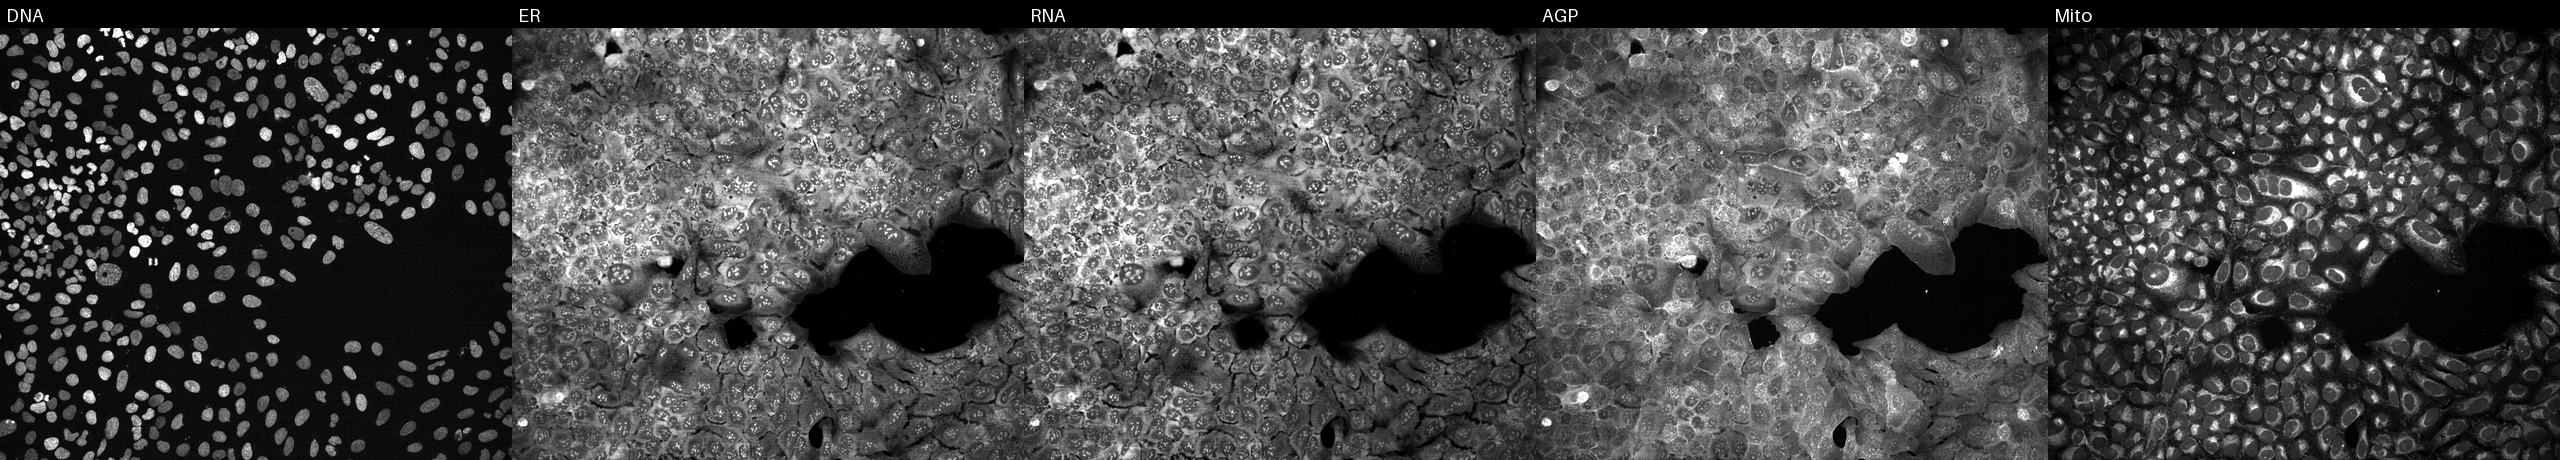
U2OS cells, Cell Painting assay, CRISPR-edited to disrupt CSGALNACT2. Panels show, left to right, DNA, ER, RNA, AGP, and Mito. Each panel is percentile-stretched 16-bit fluorescence.